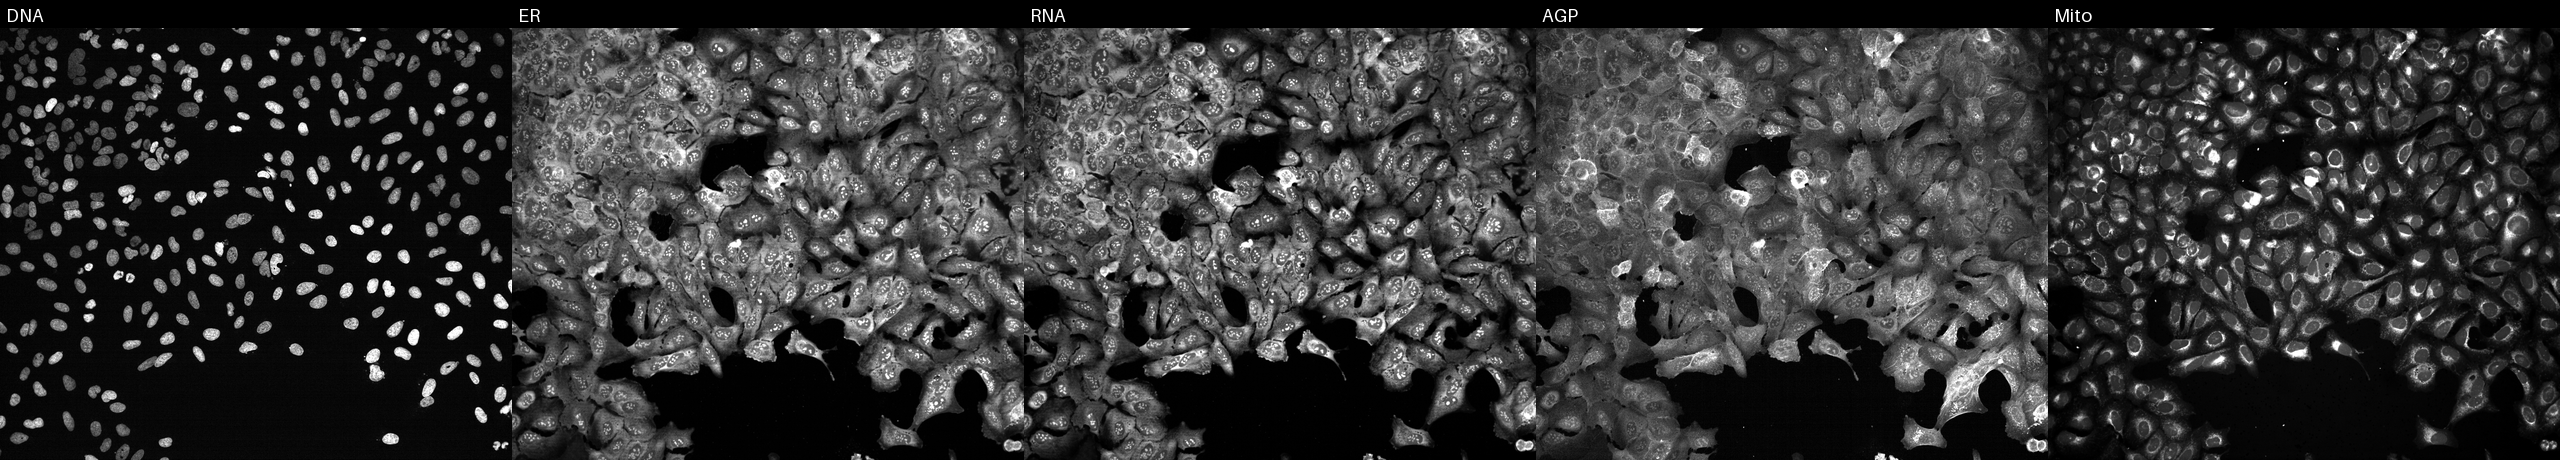
This image strip shows the five Cell Painting channels for a single field of U2OS cells with HSPD1 knocked out by CRISPR (JUMP id JCP2022_803272). Panels show, left to right, DNA, ER, RNA, AGP, and Mito.